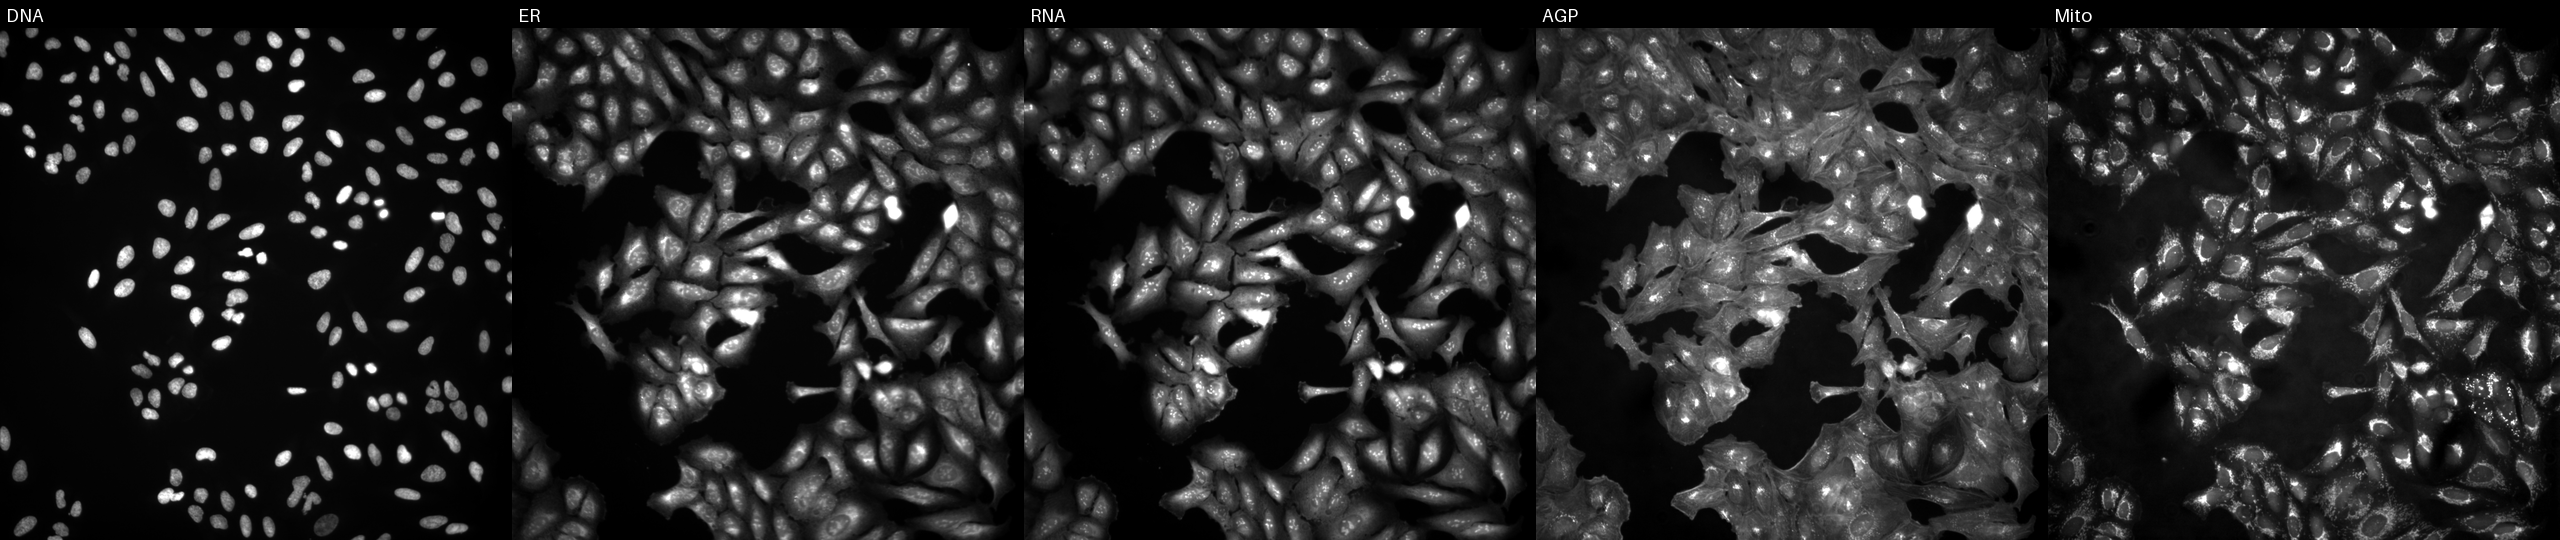
This image strip shows the five Cell Painting channels for a single field of U2OS cells untreated (empty-well control). From left to right: Hoechst 33342, concanavalin A, SYTO 14, phalloidin and WGA, MitoTracker. Source 4, plate BR00123946, well P14.